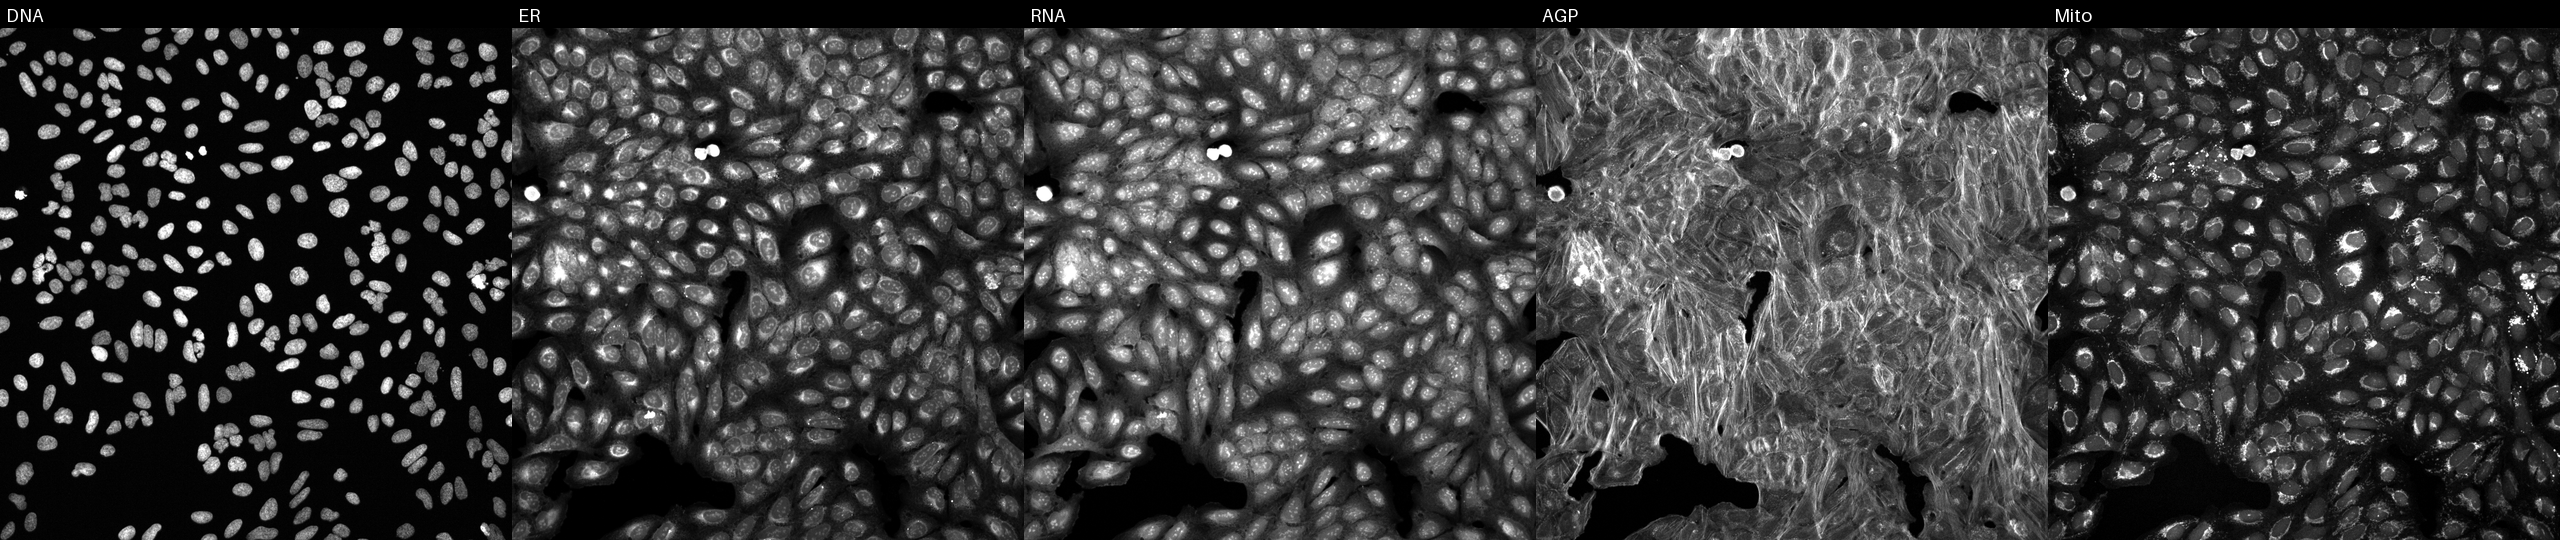
Channels (left→right): DNA, ER, RNA, AGP, and Mito. U2OS osteosarcoma cells treated with a small-molecule compound (InChIKey QXKHYNVANLEOEG-UHFFFAOYSA-N). Cell Painting assay, JUMP-CP dataset. Source 6, plate 110000293081, well H07.